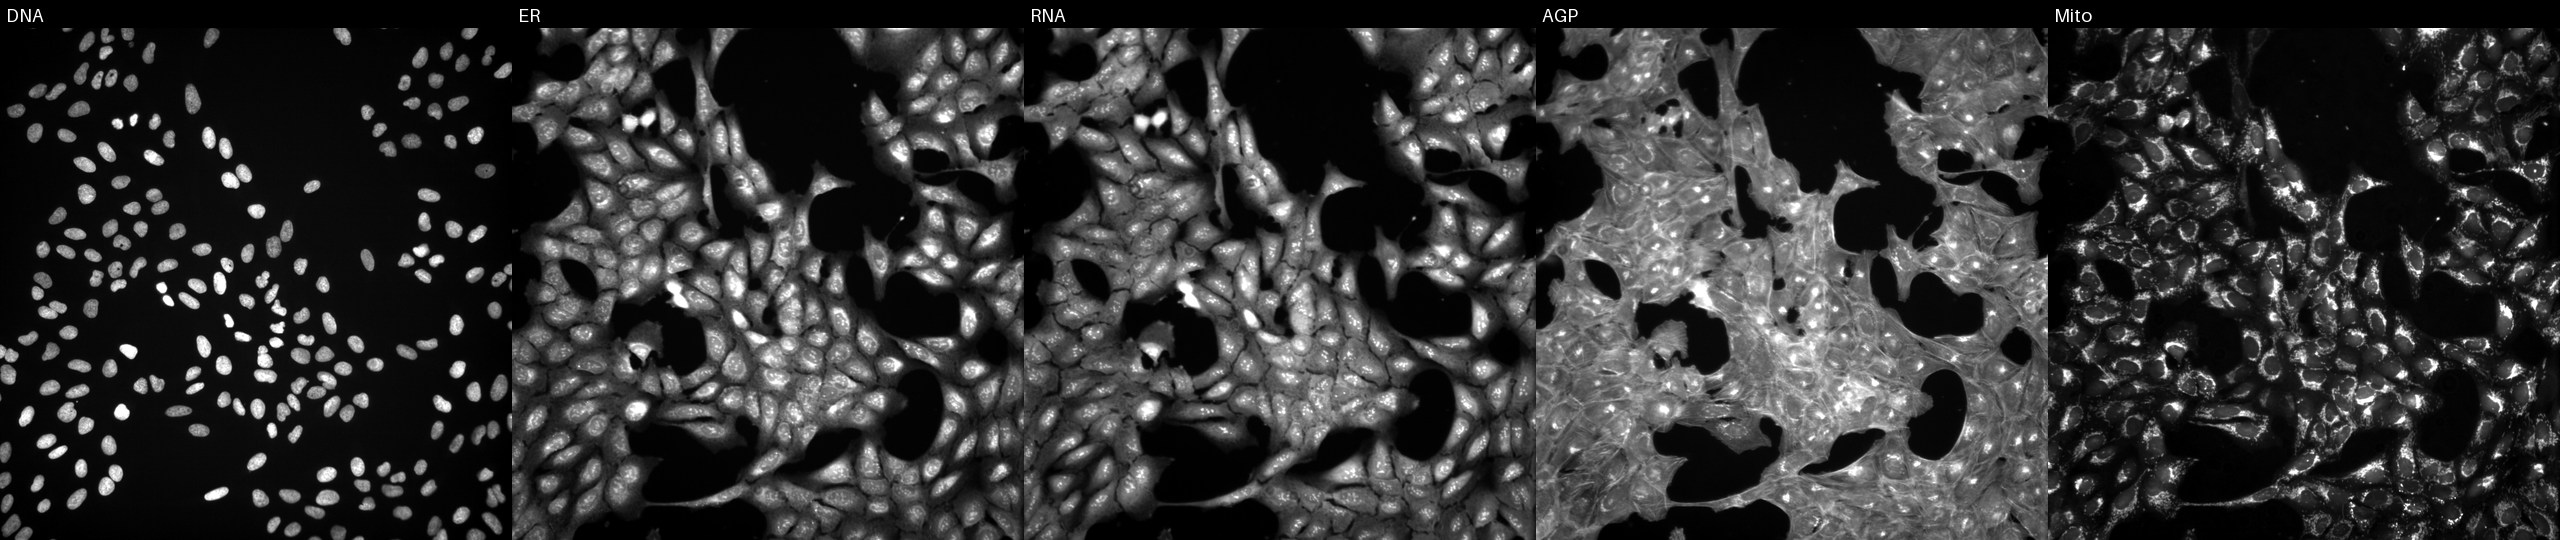
This image strip shows the five Cell Painting channels for a single field of U2OS cells treated with DMSO vehicle only (negative control). Panels show, left to right, DNA, ER, RNA, AGP, and Mito.